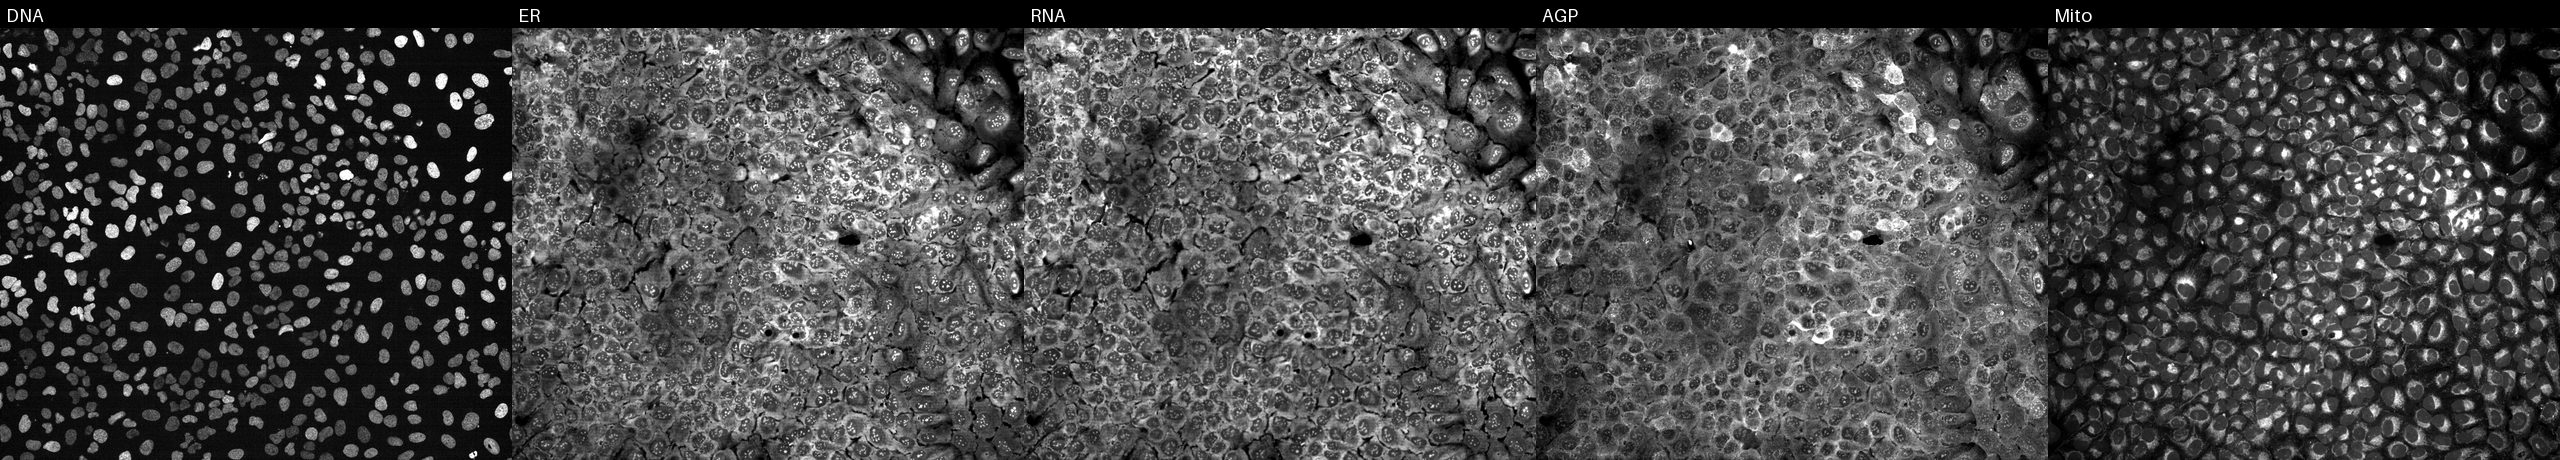
Five-channel Cell Painting image of U2OS cells CRISPR-edited to disrupt FABP1 (JUMP id JCP2022_802245). From left to right: Hoechst 33342, concanavalin A, SYTO 14, phalloidin and WGA, MitoTracker.